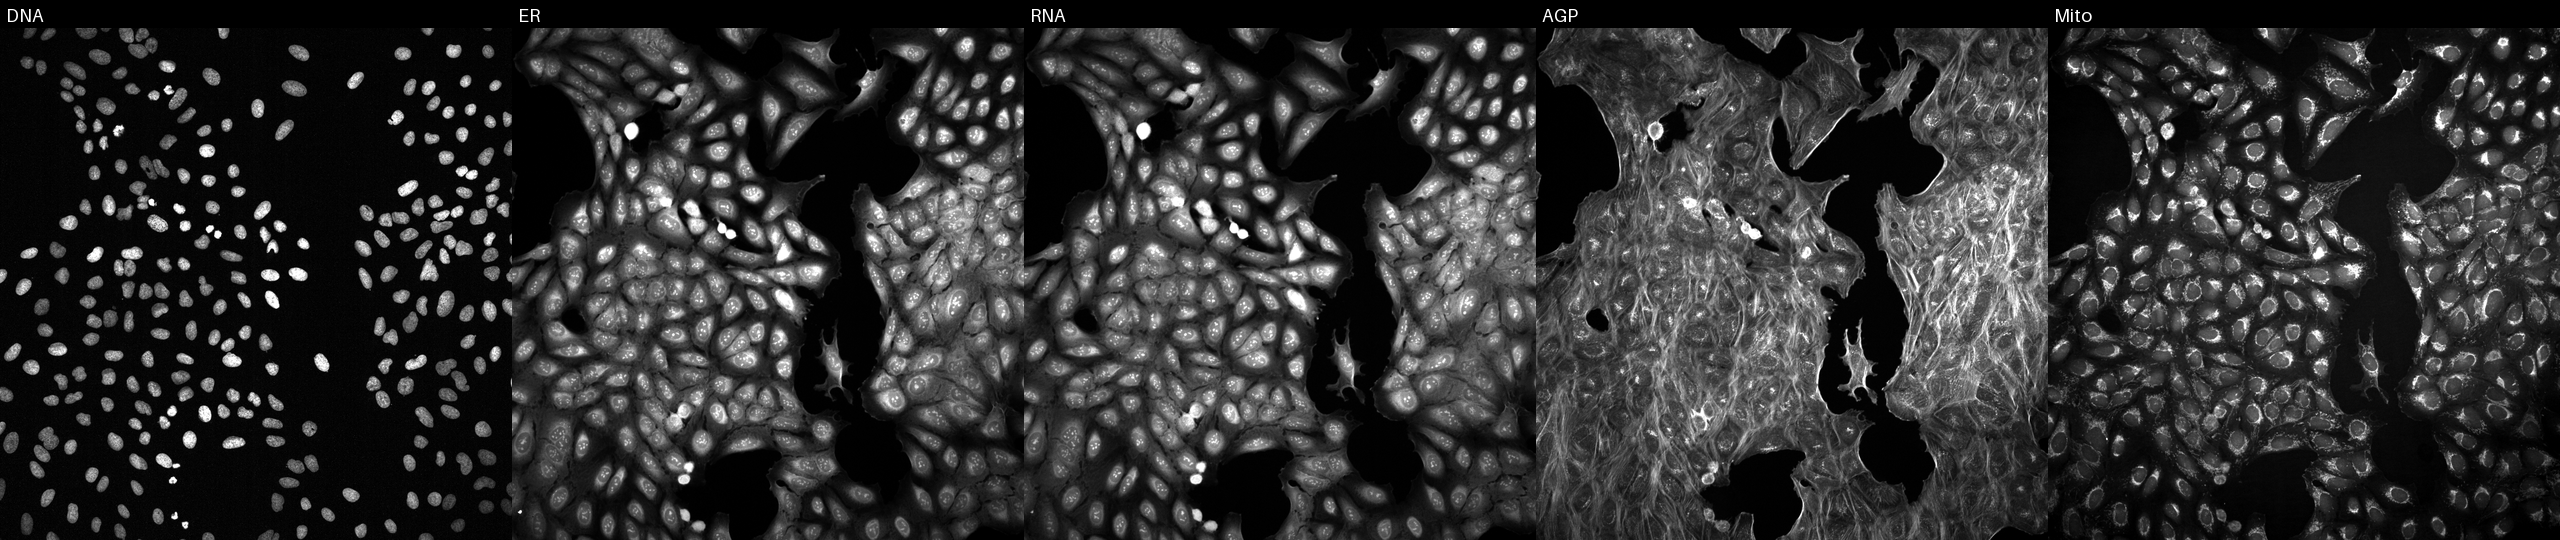
U2OS cells, Cell Painting assay, with an unidentified perturbation (not annotated in JUMP metadata). The five panels, left to right, show DNA (nuclei); ER (endoplasmic reticulum); RNA (nucleoli and cytoplasmic RNA); AGP (actin cytoskeleton, Golgi, and plasma membrane); Mito (mitochondria). Each panel is percentile-stretched 16-bit fluorescence.